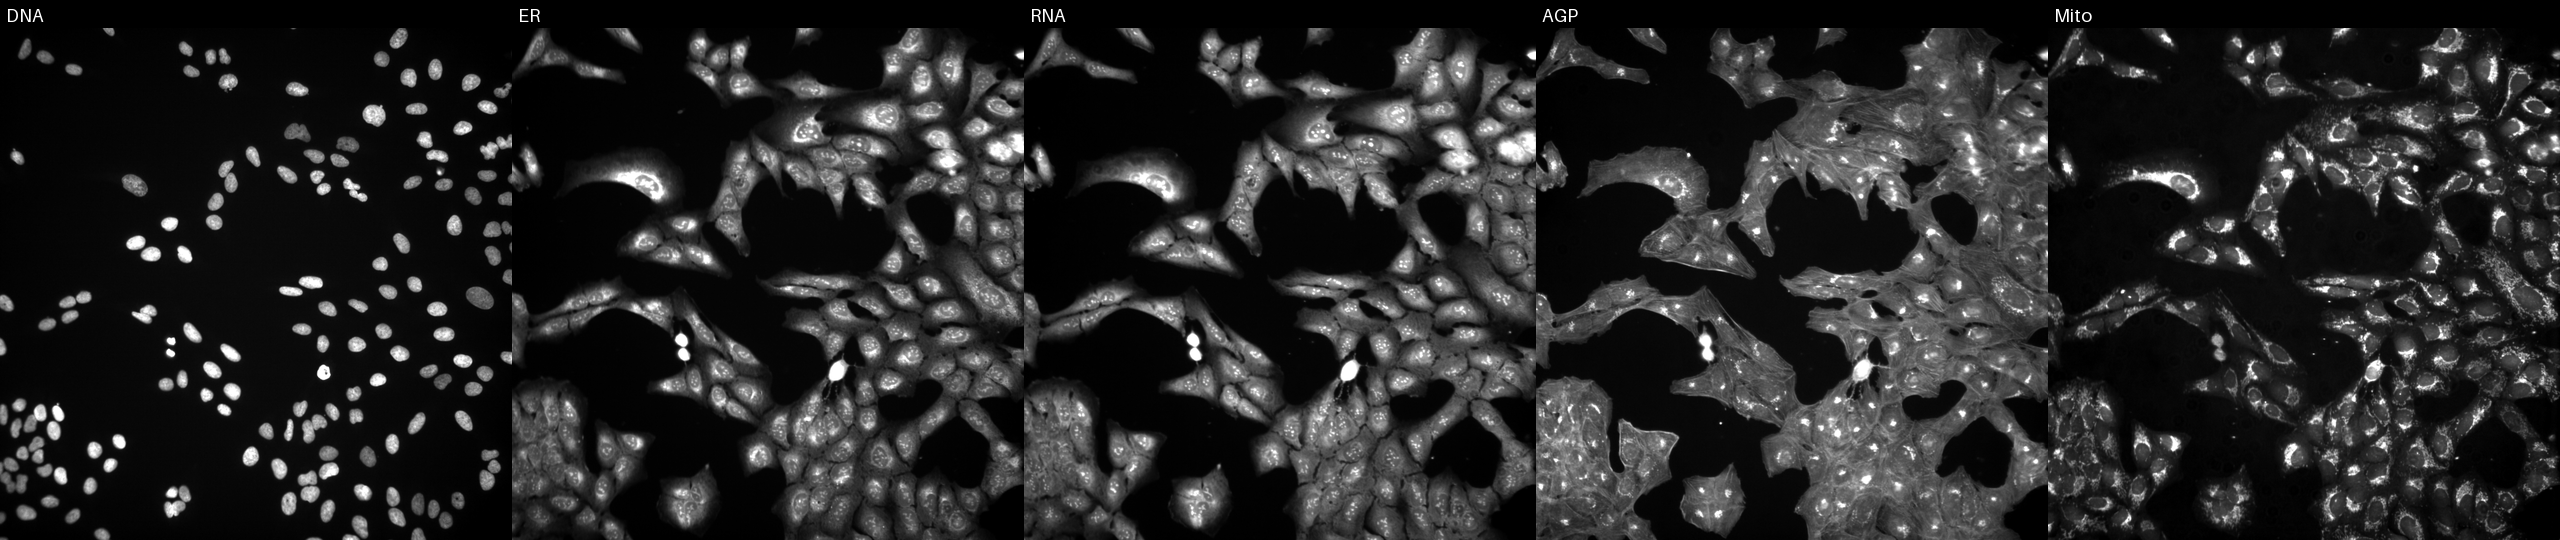
High-content fluorescence microscopy (Cell Painting). Cell line: U2OS. Perturbation: exposed to a small-molecule compound (InChIKey PBBGSZCBWVPOOL-UHFFFAOYSA-N). Channels (left→right): Hoechst 33342, concanavalin A, SYTO 14, phalloidin and WGA, MitoTracker. Source 3, plate JCPQC052, well O22.